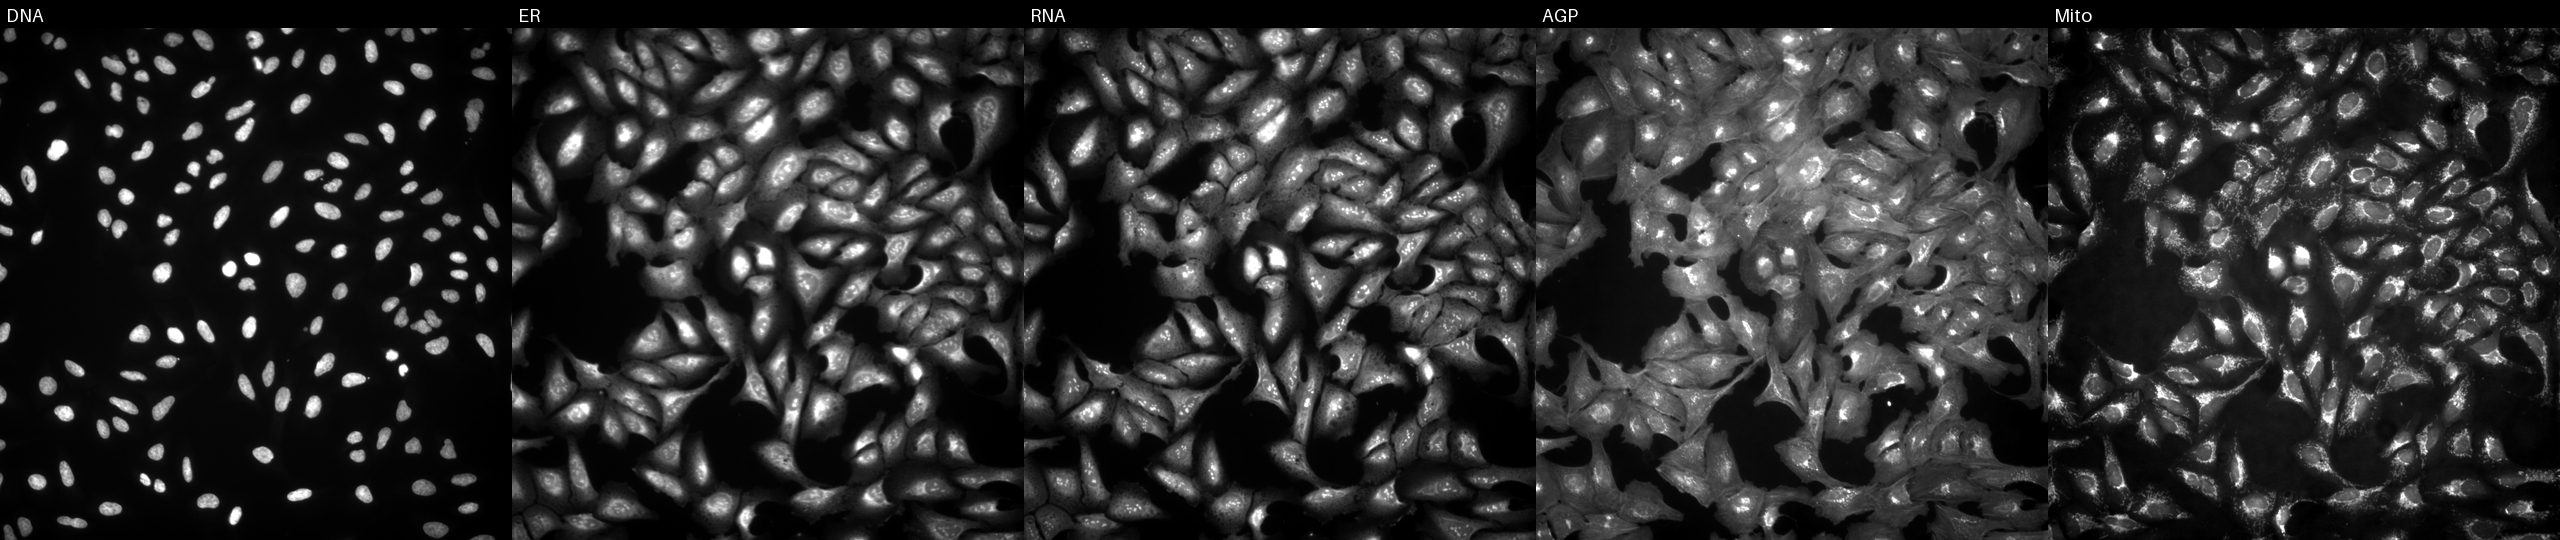
Five-channel Cell Painting image of U2OS cells transduced with an ORF construct for CYCS. From left to right: DNA (nuclei); ER (endoplasmic reticulum); RNA (nucleoli and cytoplasmic RNA); AGP (actin cytoskeleton, Golgi, and plasma membrane); Mito (mitochondria). Source 4, plate BR00123509, well H09.